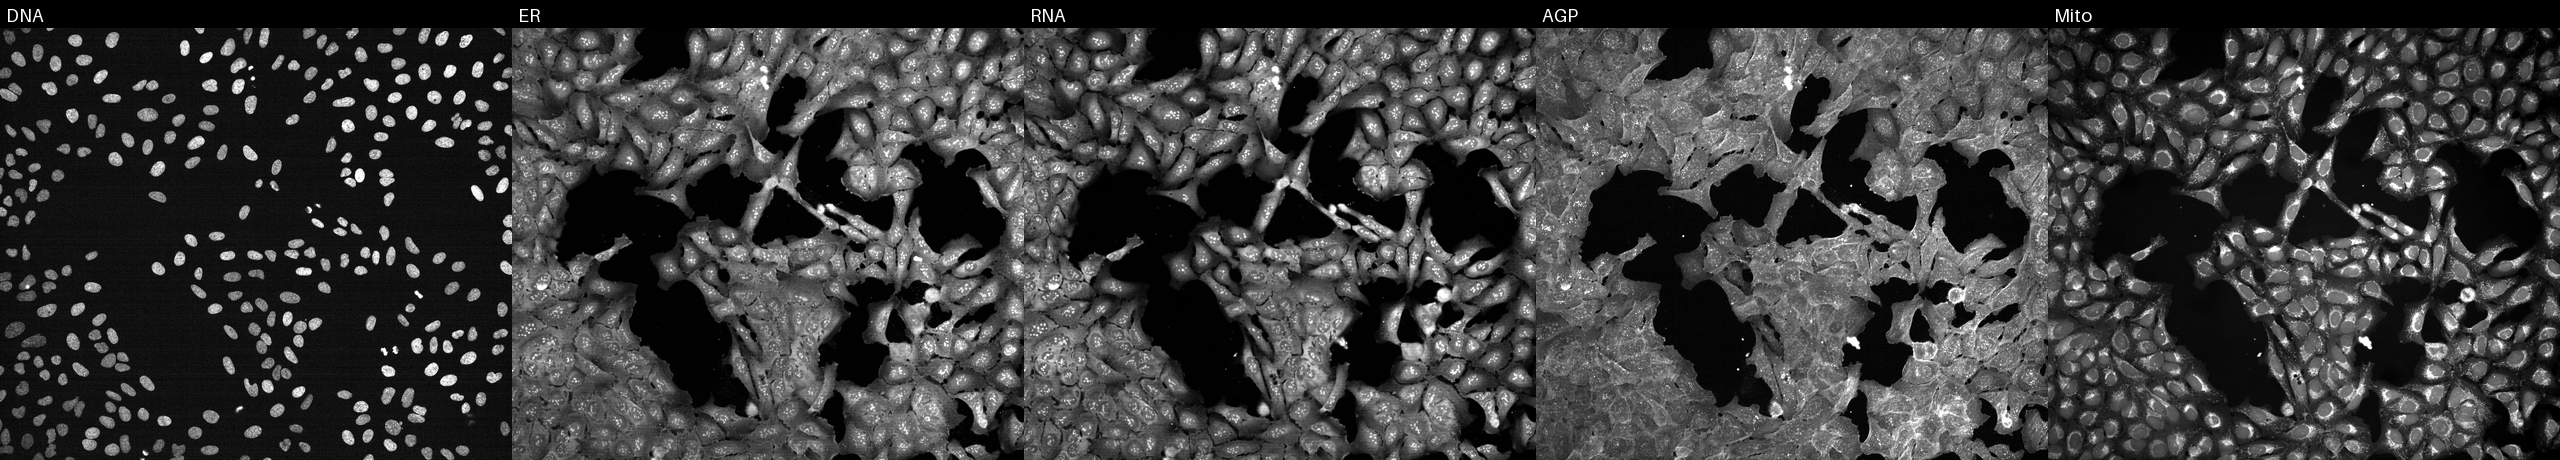
This image strip shows the five Cell Painting channels for a single field of U2OS cells treated with DMSO vehicle only (negative control). The five panels, left to right, show Hoechst 33342, concanavalin A, SYTO 14, phalloidin and WGA, MitoTracker. Source 7, plate CP3-SC1-25, well D06.